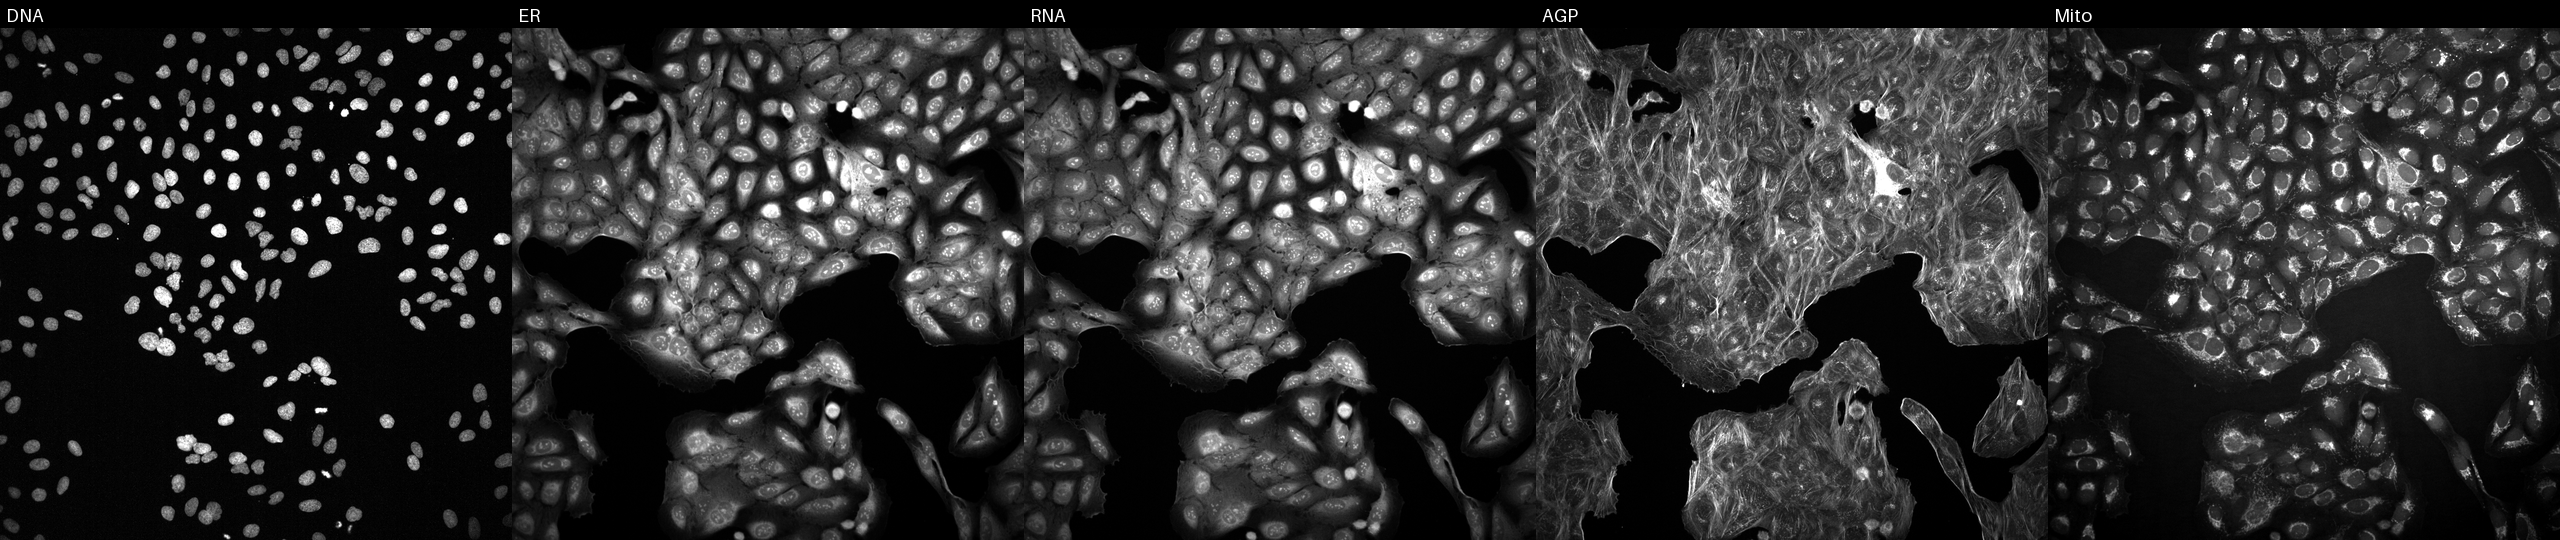
Five-channel Cell Painting image of U2OS cells with an unidentified perturbation (not annotated in JUMP metadata). The five panels, left to right, show DNA (nuclei); ER (endoplasmic reticulum); RNA (nucleoli and cytoplasmic RNA); AGP (actin cytoskeleton, Golgi, and plasma membrane); Mito (mitochondria).